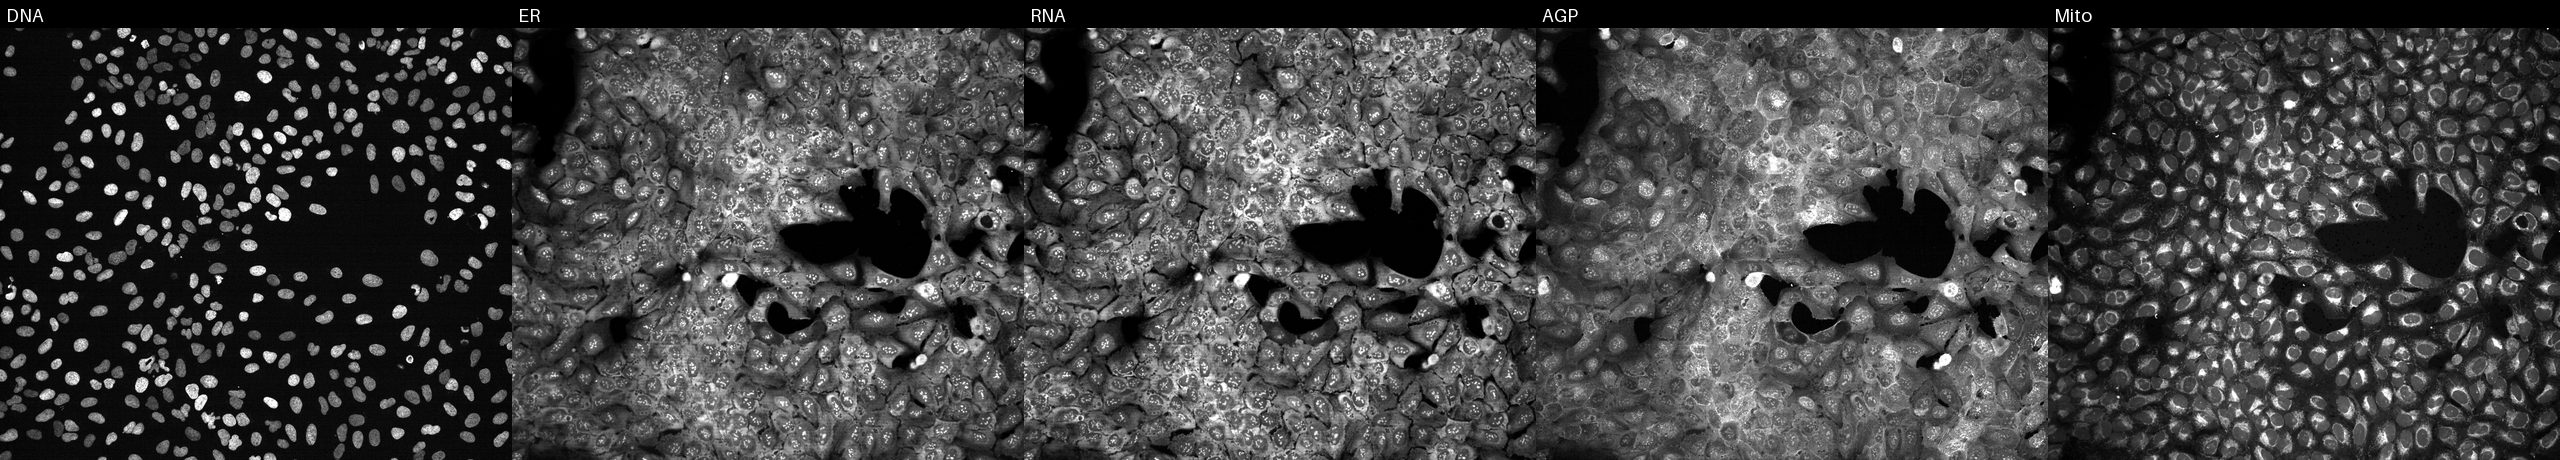
High-content fluorescence microscopy (Cell Painting). Cell line: U2OS. Perturbation: with CRAT knocked out by CRISPR. From left to right: DNA (nuclei); ER (endoplasmic reticulum); RNA (nucleoli and cytoplasmic RNA); AGP (actin cytoskeleton, Golgi, and plasma membrane); Mito (mitochondria). Source 13, plate CP-CC9-R4-04, well F15.